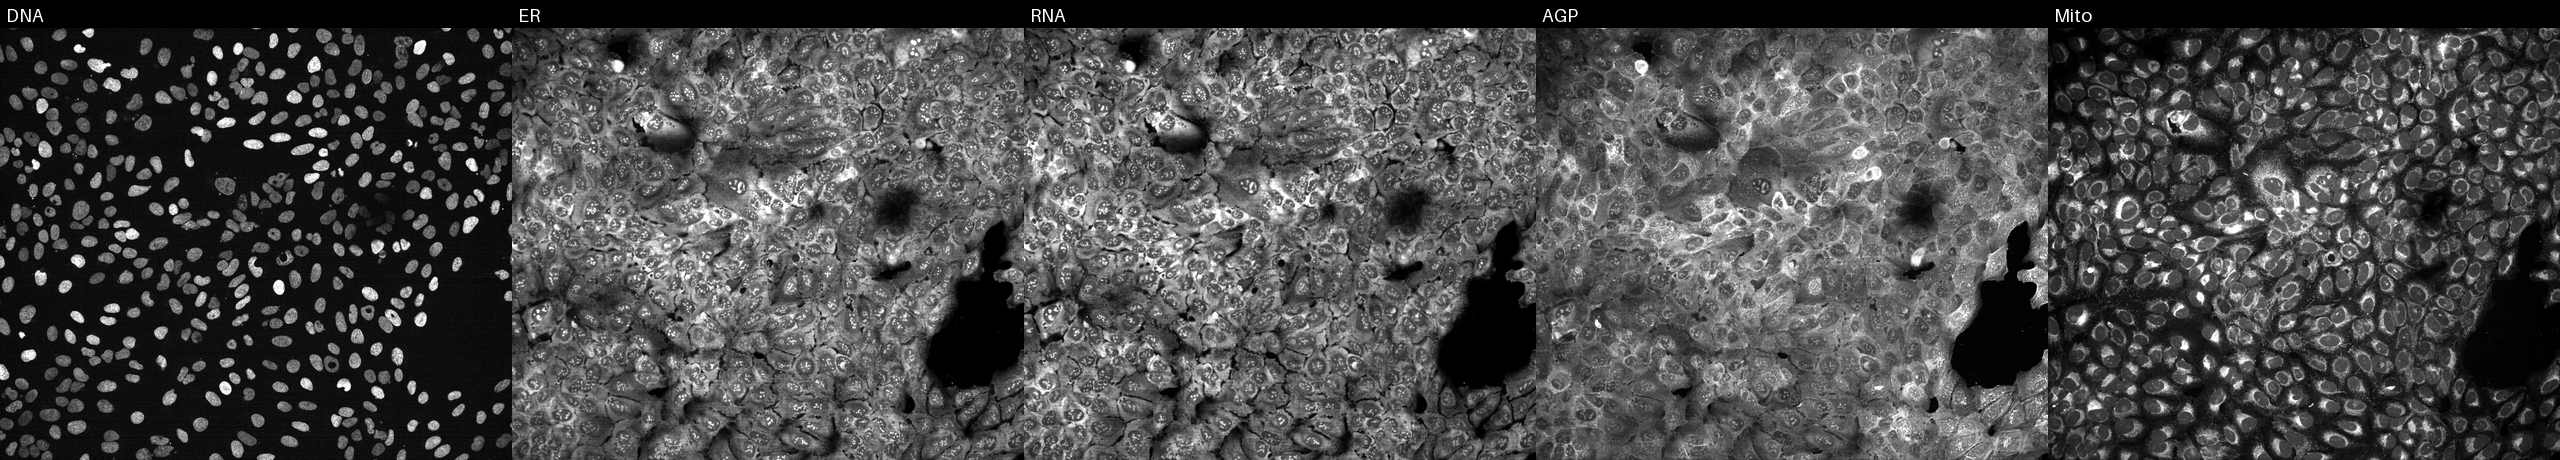
JUMP Cell Painting — CRISPR plate. U2OS cells with ST6GALNAC5 knocked out by CRISPR (JUMP id JCP2022_806809). Panels show, left to right, Hoechst 33342, concanavalin A, SYTO 14, phalloidin and WGA, MitoTracker.